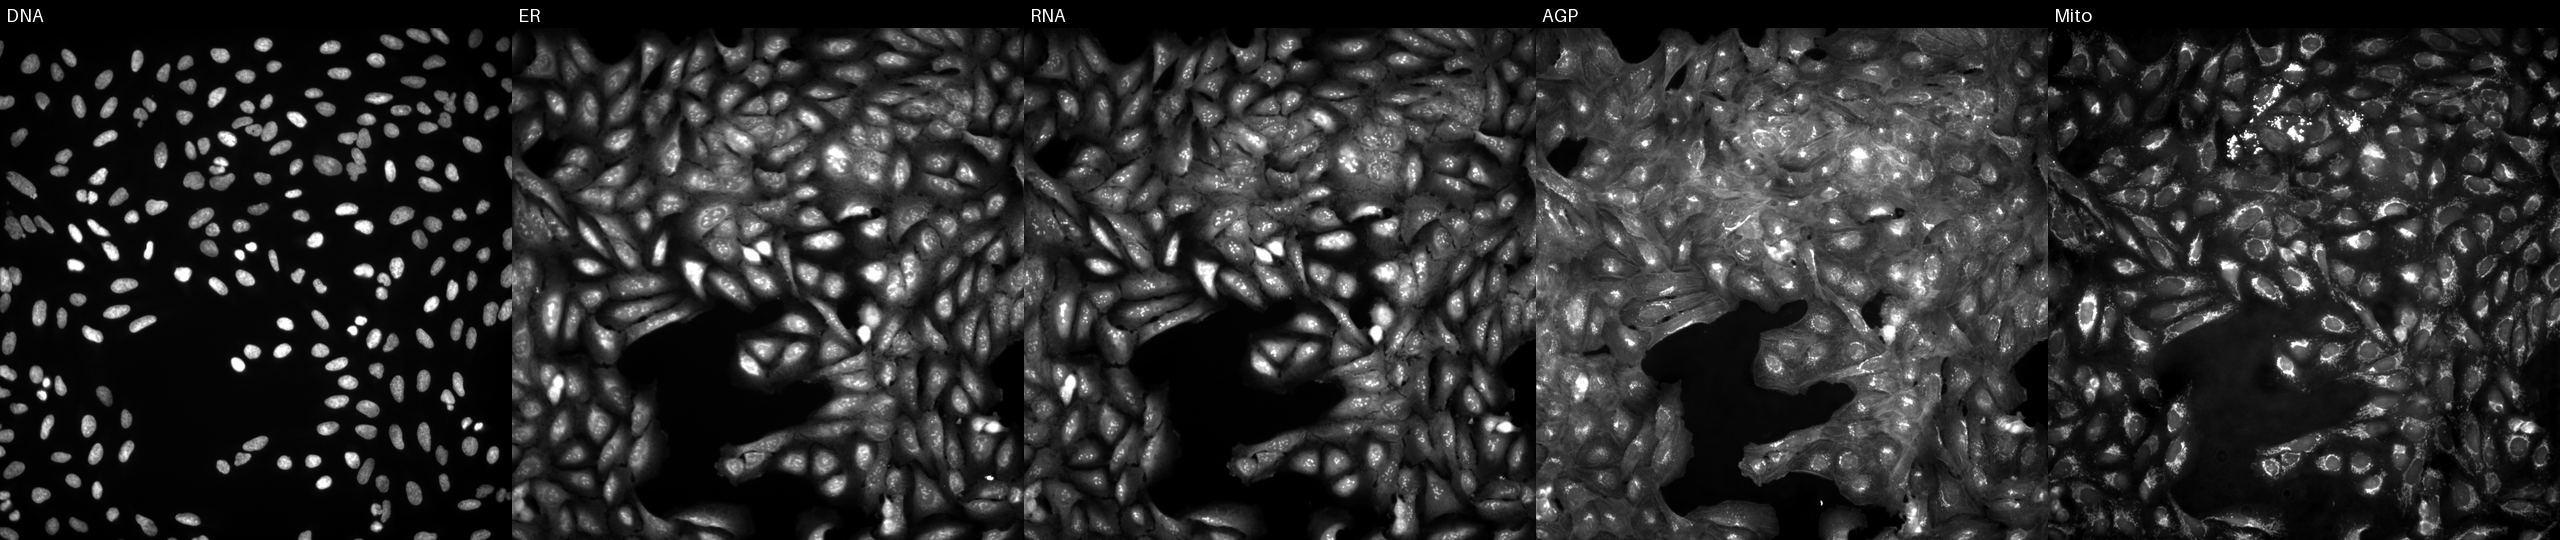
Five-channel Cell Painting image of U2OS cells untreated (empty-well control). Panels show, left to right, DNA, ER, RNA, AGP, and Mito. Source 4, plate BR00123946, well D05.